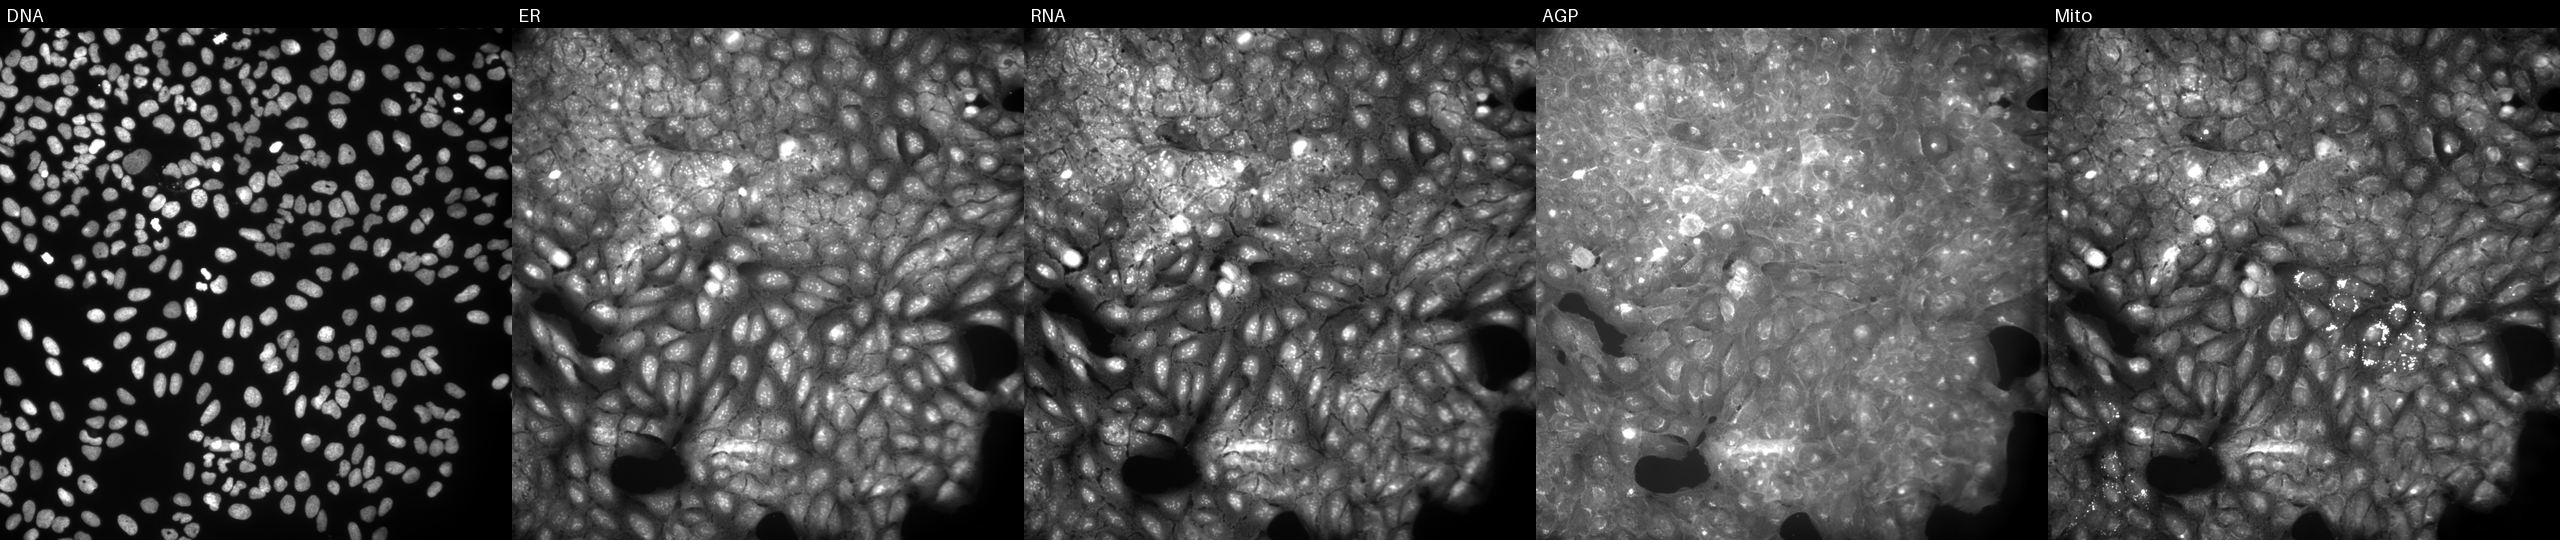
U2OS cells, Cell Painting assay, perturbed with a small-molecule compound (InChIKey QCPWWWBTUSZYMF-UHFFFAOYSA-N). From left to right: DNA, ER, RNA, AGP, and Mito. Each panel is percentile-stretched 16-bit fluorescence.